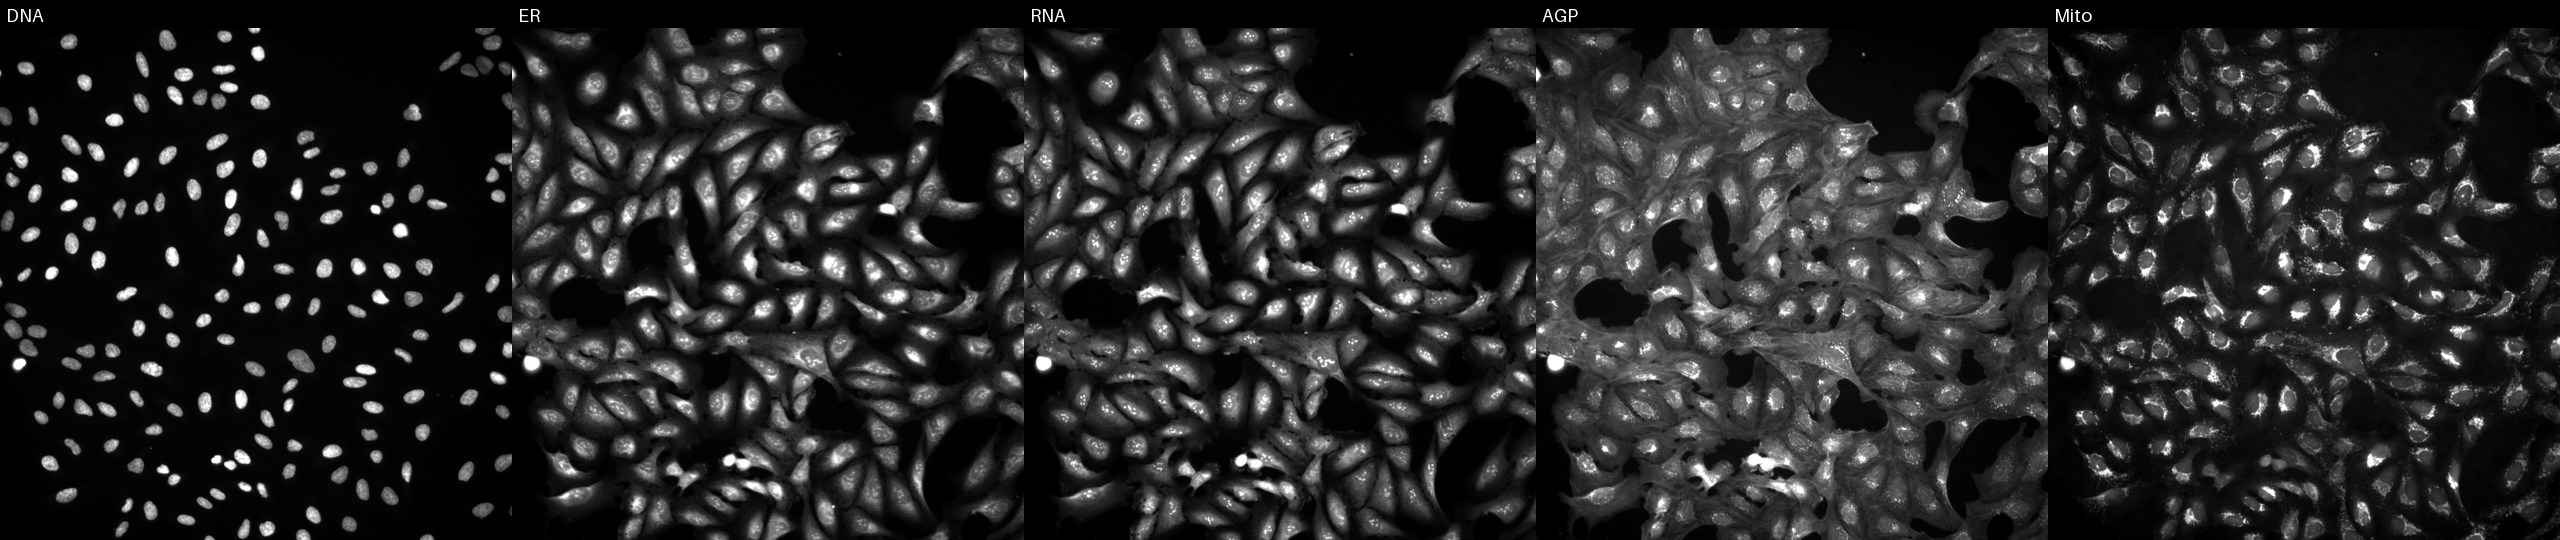
Five-channel Cell Painting image of U2OS cells in an empty control well (no perturbation). From left to right: DNA, ER, RNA, AGP, and Mito.